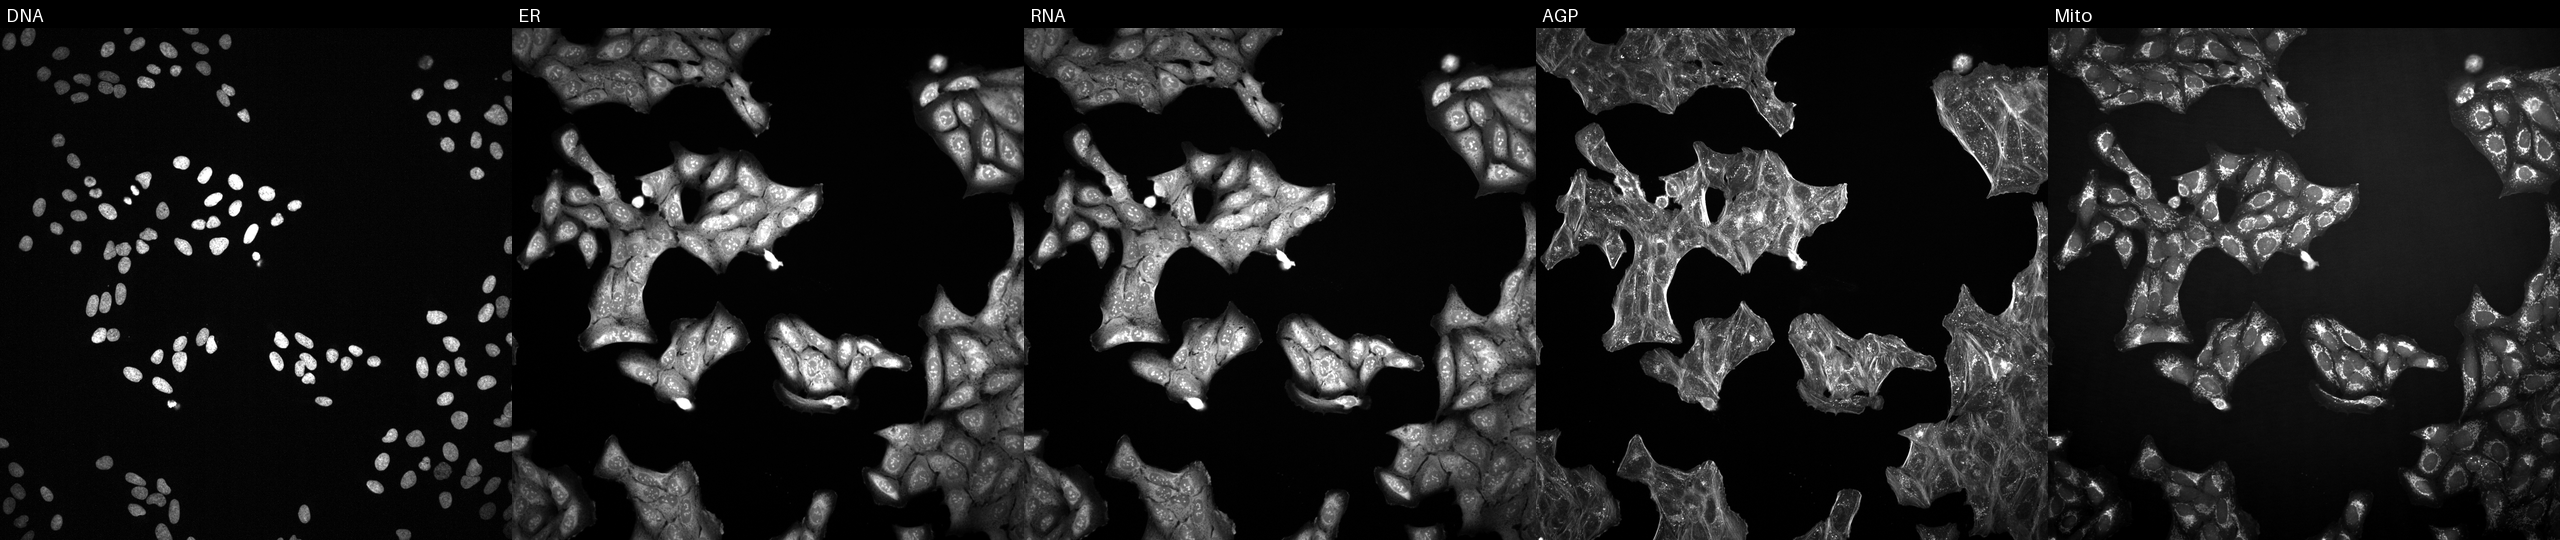
Panels show, left to right, Hoechst 33342, concanavalin A, SYTO 14, phalloidin and WGA, MitoTracker. U2OS osteosarcoma cells exposed to a small-molecule compound (JUMP id JCP2022_113710). Cell Painting assay, JUMP-CP dataset. Source 2, plate 1053597936, well C18.